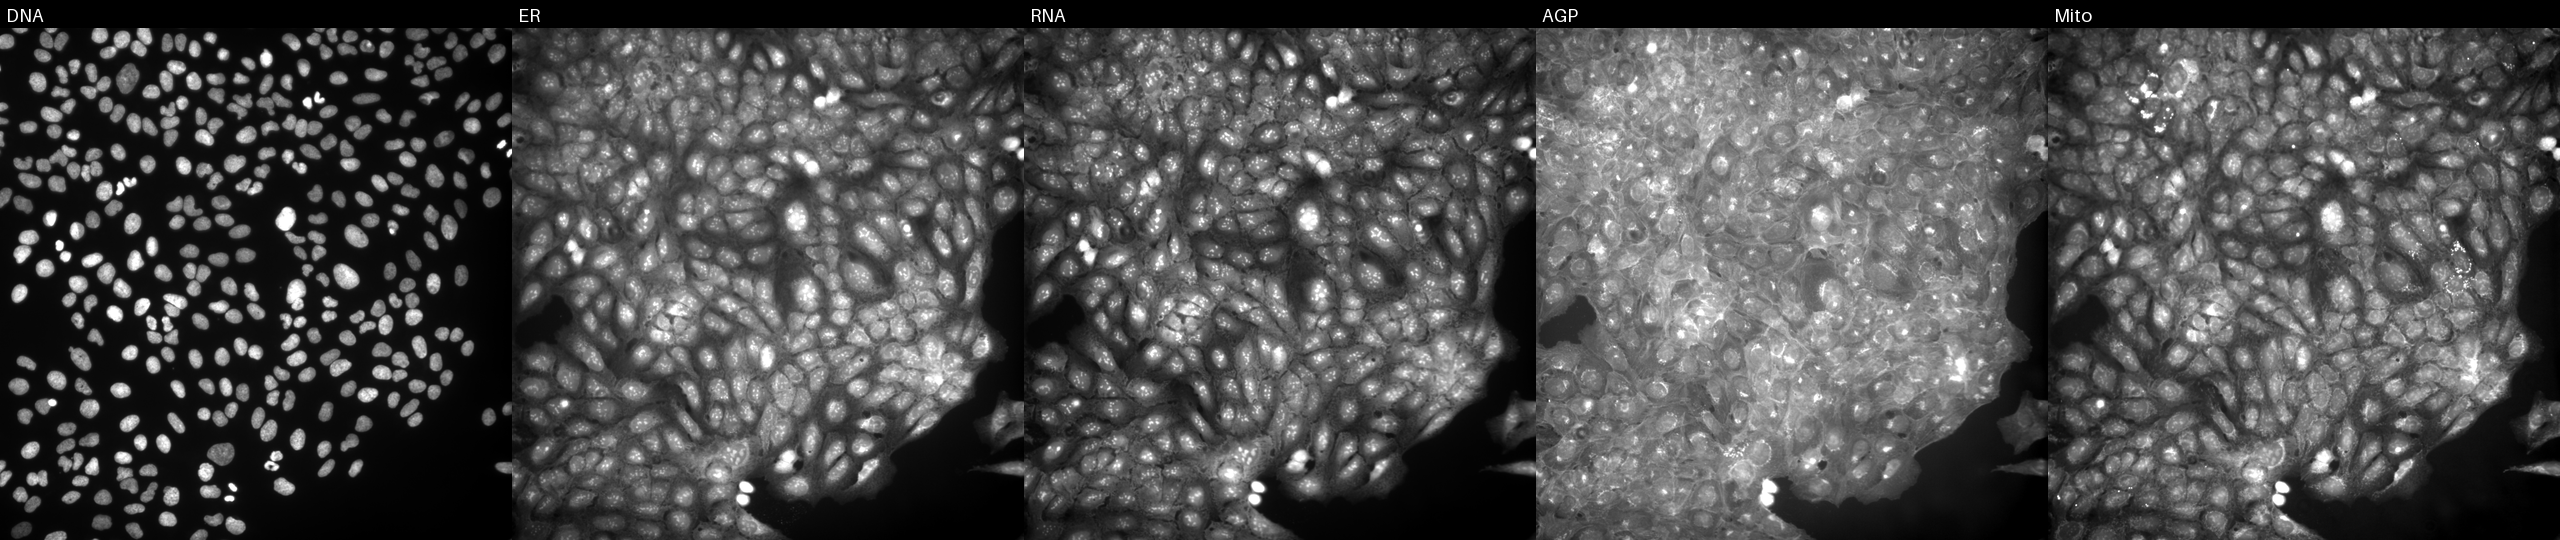
Panels show, left to right, Hoechst 33342, concanavalin A, SYTO 14, phalloidin and WGA, MitoTracker. U2OS osteosarcoma cells treated with a small-molecule compound (InChIKey PKMQNKRZRWBGGO-UHFFFAOYSA-N). Cell Painting assay, JUMP-CP dataset.